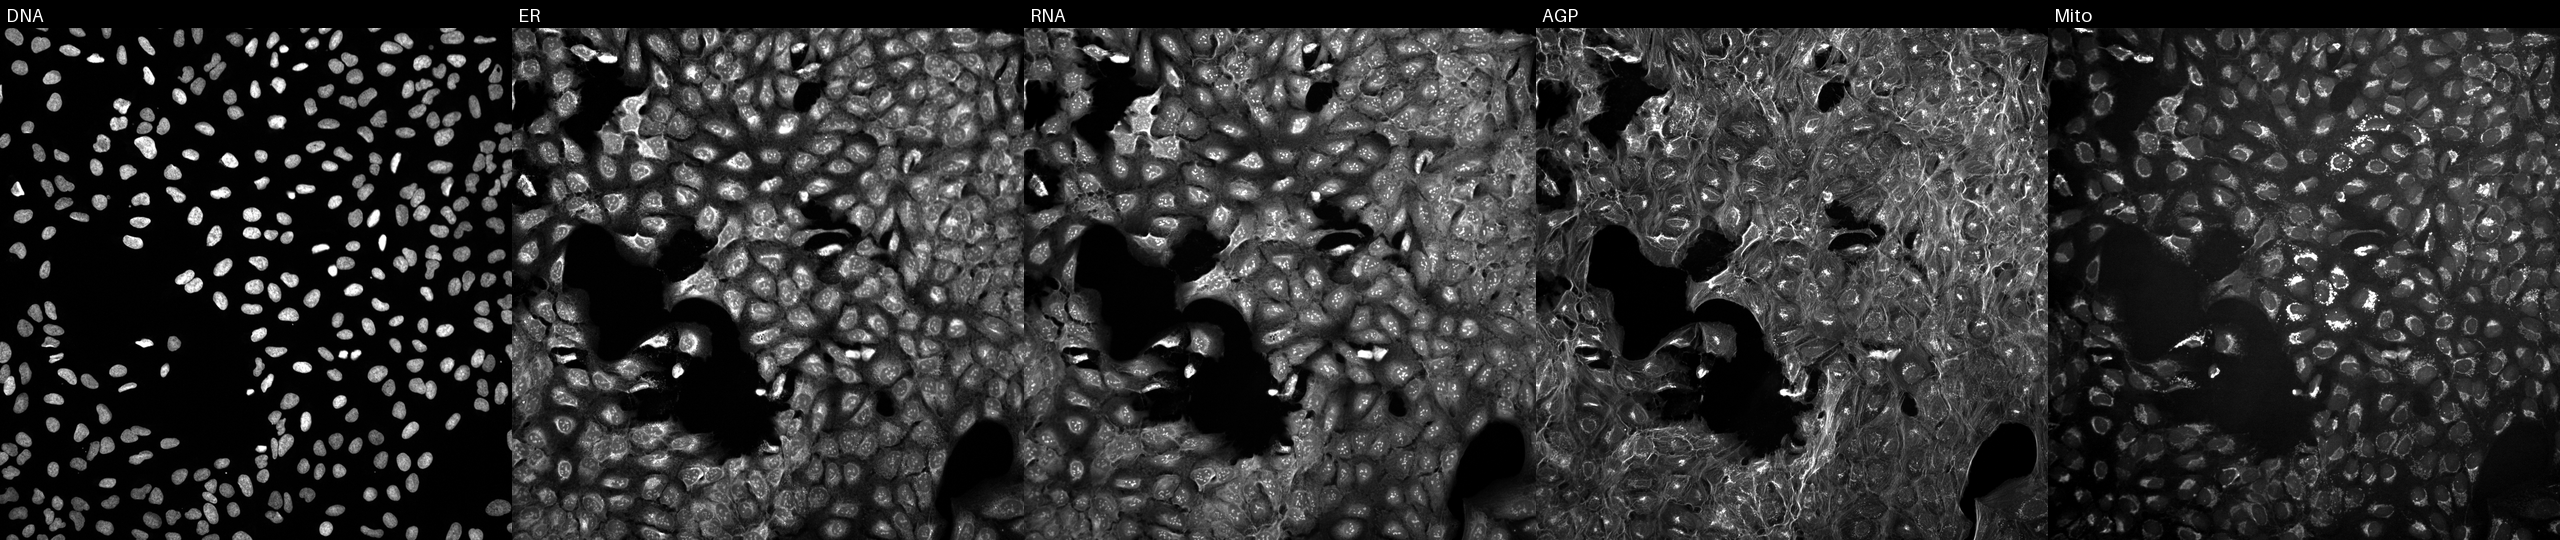
U2OS cells, Cell Painting assay, untreated (empty-well control). From left to right: Hoechst 33342, concanavalin A, SYTO 14, phalloidin and WGA, MitoTracker. Each panel is percentile-stretched 16-bit fluorescence.